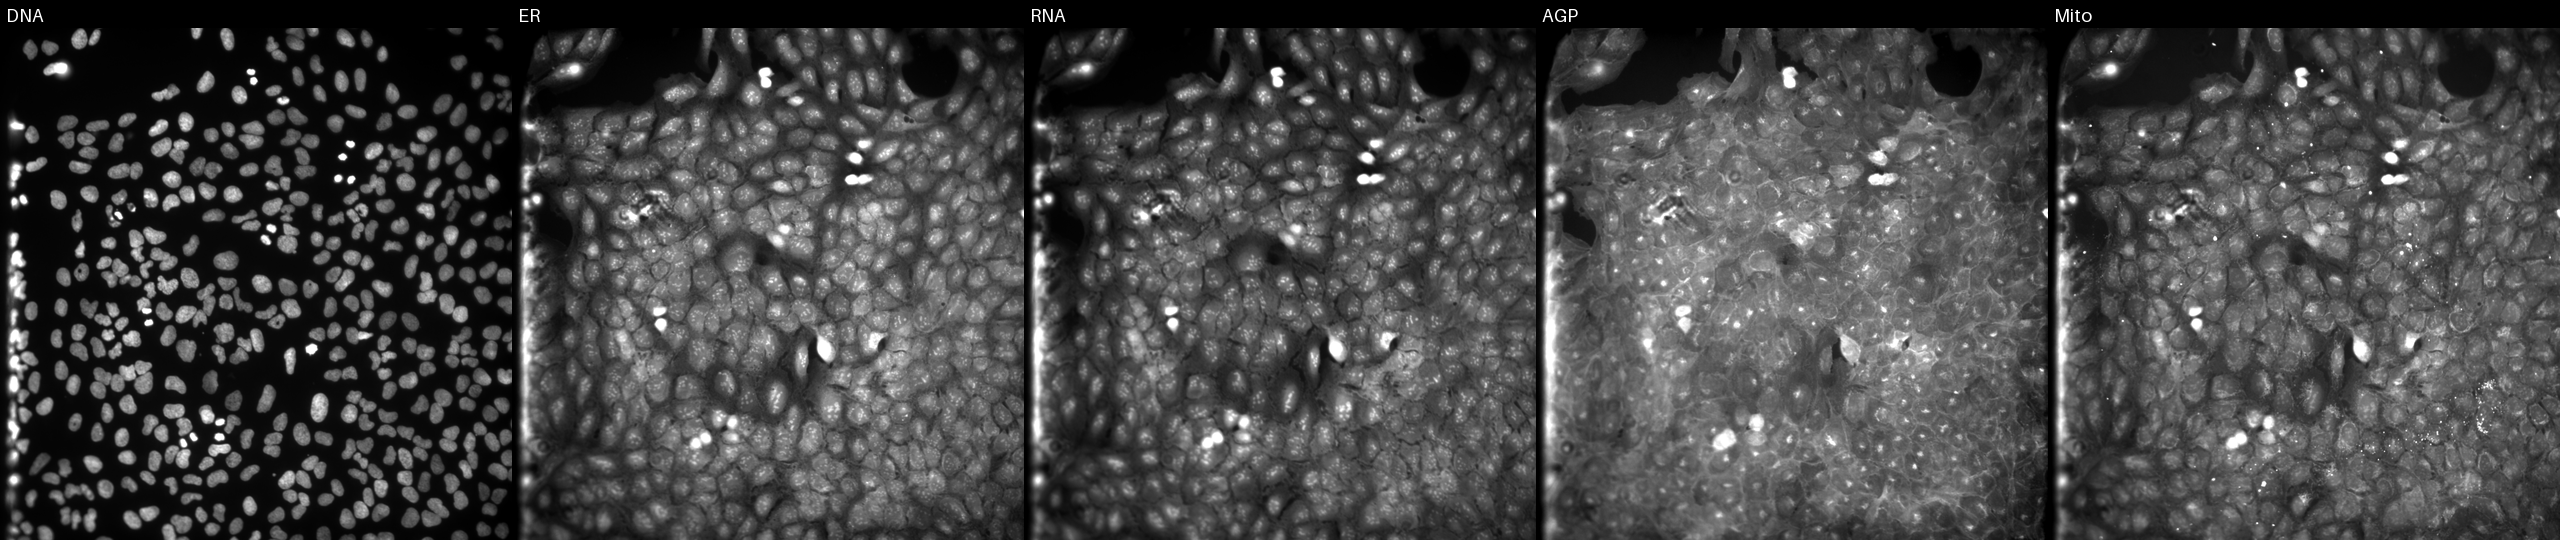
This image strip shows the five Cell Painting channels for a single field of U2OS cells treated with DMSO vehicle only (negative control). The five panels, left to right, show Hoechst 33342, concanavalin A, SYTO 14, phalloidin and WGA, MitoTracker.